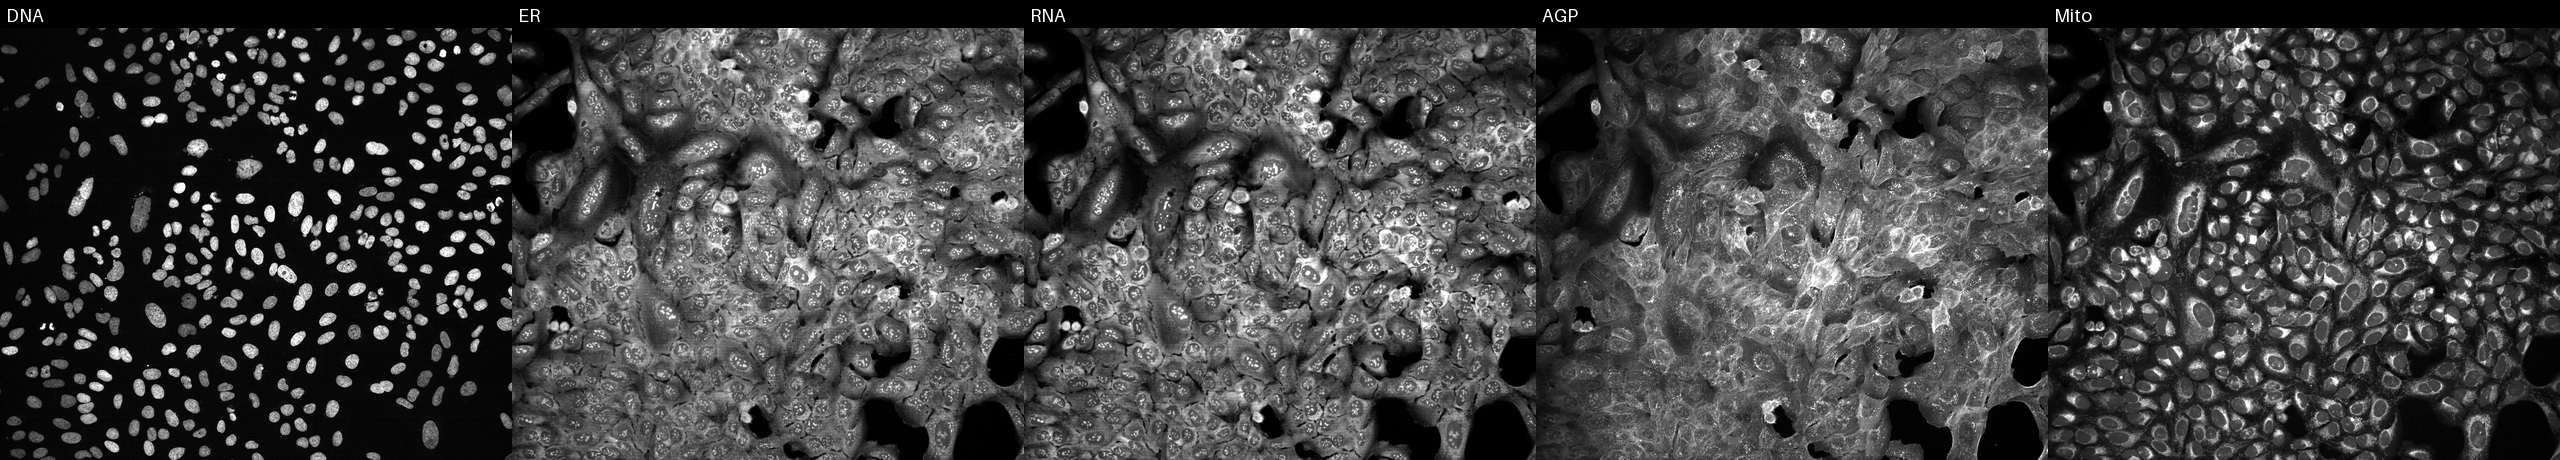
U2OS cells, Cell Painting assay, with TMPRSS13 knocked out by CRISPR. From left to right: DNA, ER, RNA, AGP, and Mito. Each panel is percentile-stretched 16-bit fluorescence. Source 13, plate CP-CC9-R6-19, well P21.